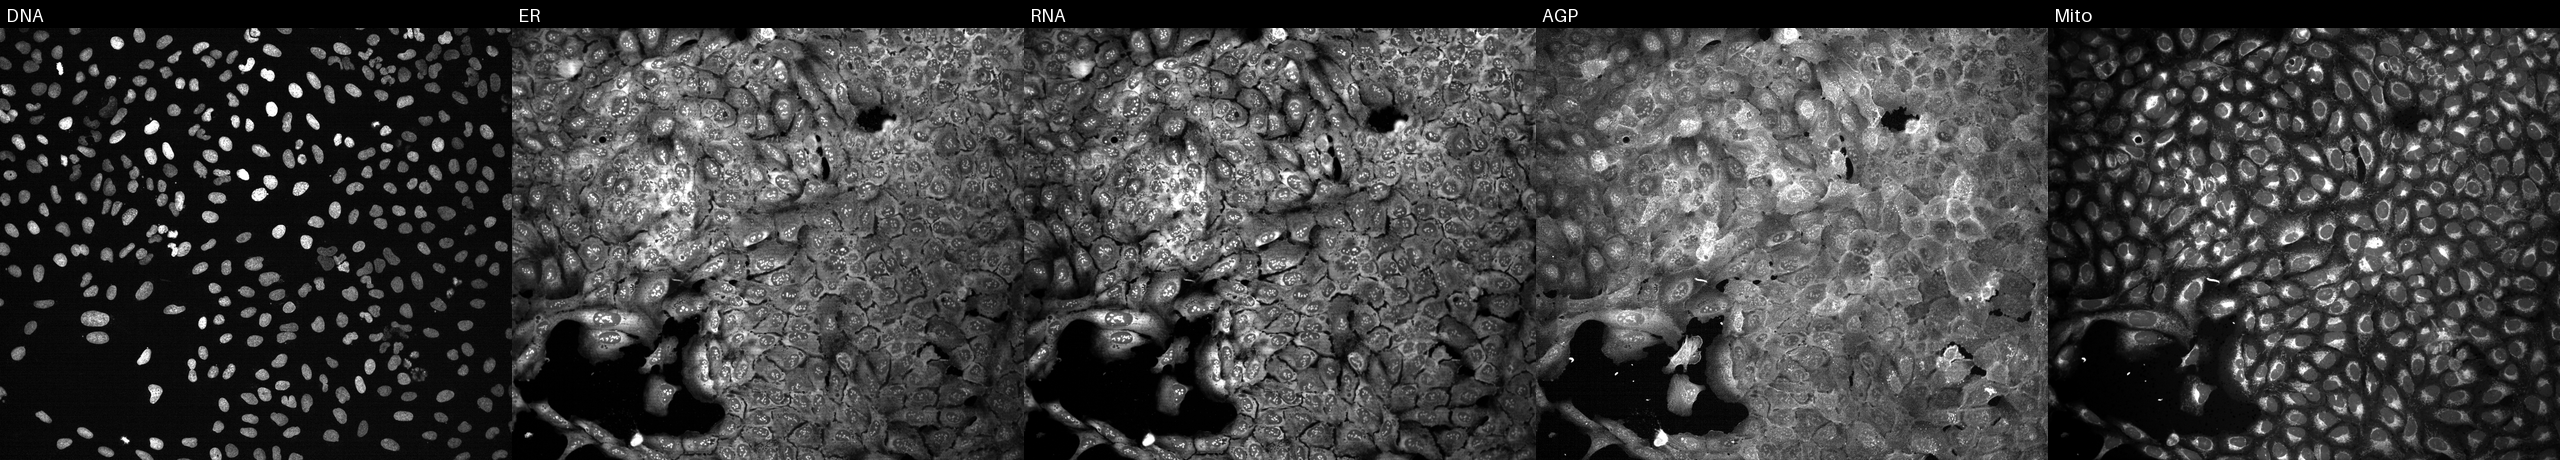
High-content fluorescence microscopy (Cell Painting). Cell line: U2OS. Perturbation: CRISPR-edited to disrupt PLA2G4D. The five panels, left to right, show DNA (nuclei); ER (endoplasmic reticulum); RNA (nucleoli and cytoplasmic RNA); AGP (actin cytoskeleton, Golgi, and plasma membrane); Mito (mitochondria). Source 13, plate CP-CC9-R2-02, well I22.